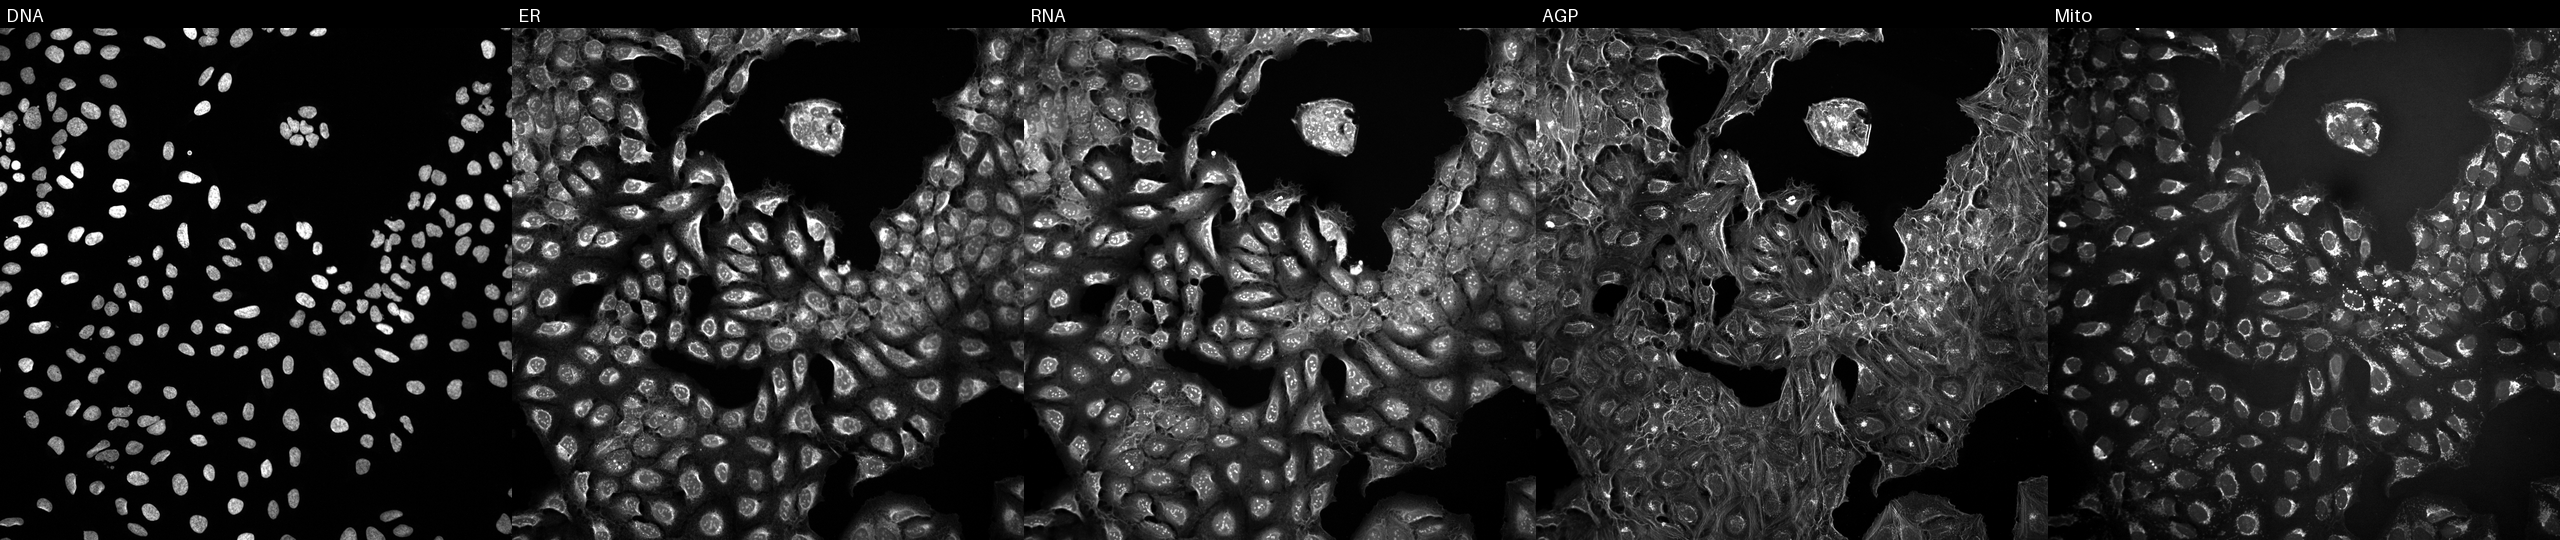
Five-channel Cell Painting image of U2OS cells untreated (empty-well control) (JUMP id JCP2022_999999). Panels show, left to right, DNA (nuclei); ER (endoplasmic reticulum); RNA (nucleoli and cytoplasmic RNA); AGP (actin cytoskeleton, Golgi, and plasma membrane); Mito (mitochondria).